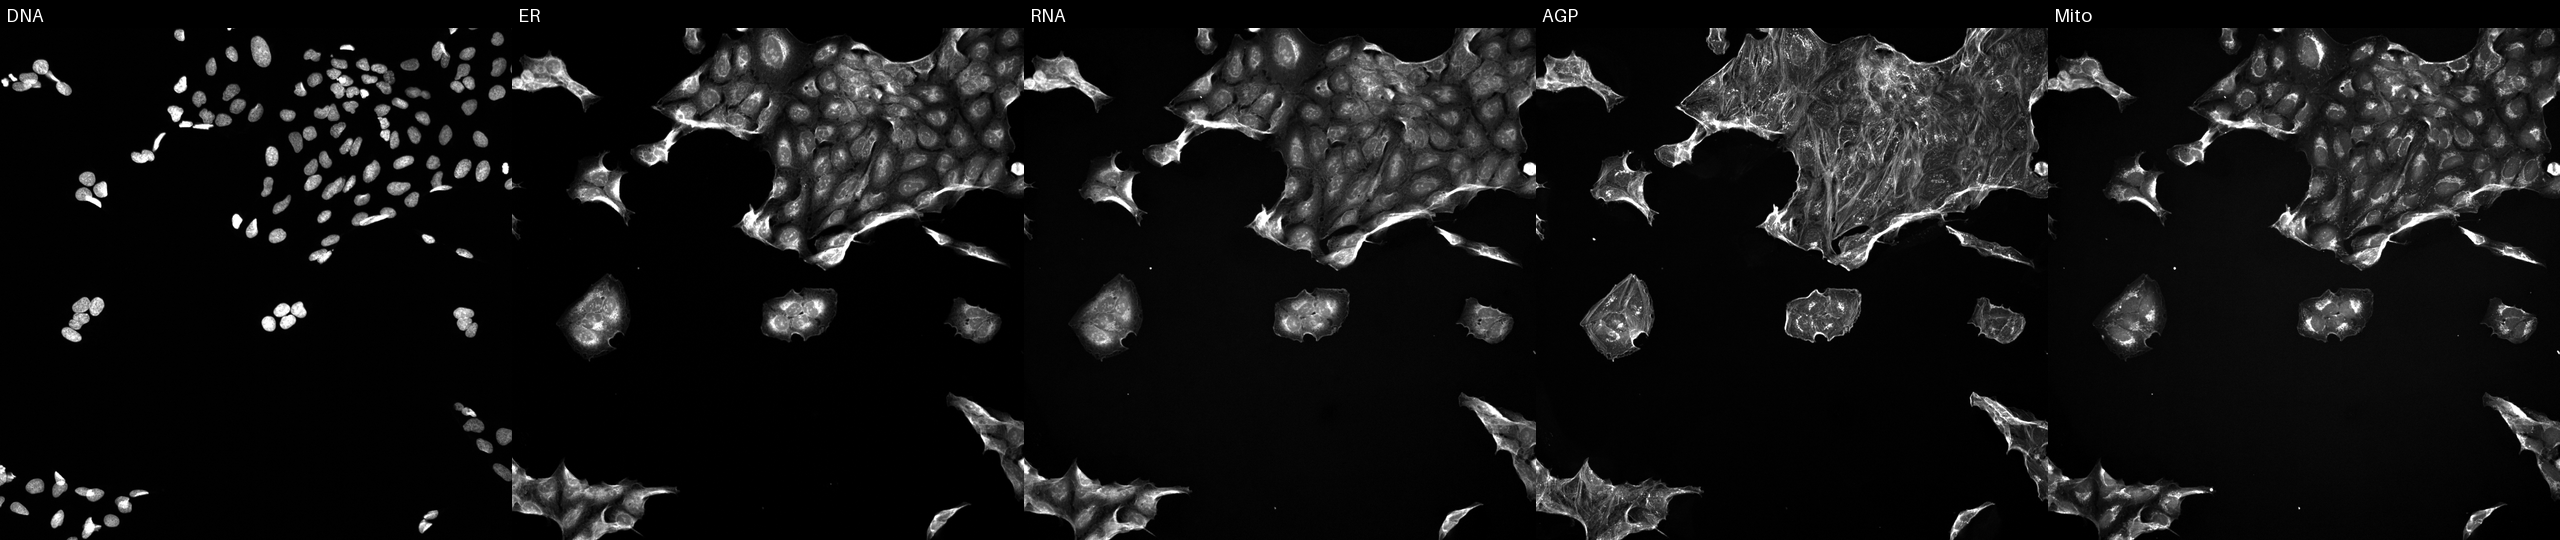
U2OS cells, Cell Painting assay, treated with a small-molecule compound (InChIKey BBDGBGOVJPEFBT-UHFFFAOYSA-N) (JUMP id JCP2022_005163). Channels (left→right): DNA, ER, RNA, AGP, and Mito. Each panel is percentile-stretched 16-bit fluorescence.